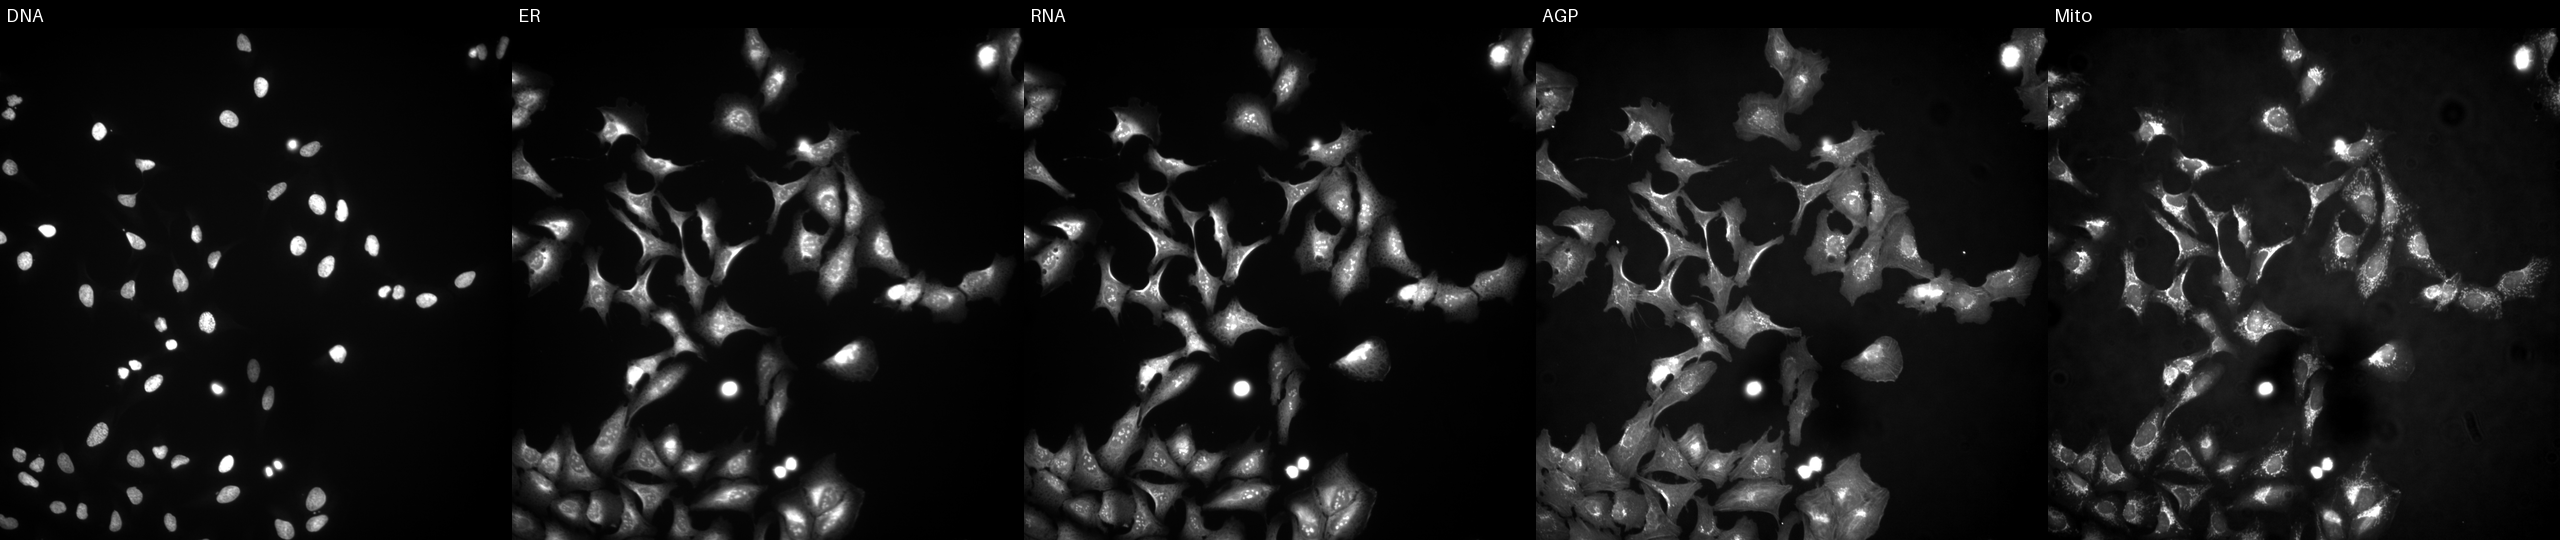
High-content fluorescence microscopy (Cell Painting). Cell line: U2OS. Perturbation: with PIAS1 overexpressed (ORF) (JUMP id JCP2022_901820). The five panels, left to right, show DNA (nuclei); ER (endoplasmic reticulum); RNA (nucleoli and cytoplasmic RNA); AGP (actin cytoskeleton, Golgi, and plasma membrane); Mito (mitochondria). Source 4, plate BR00124790, well O10.